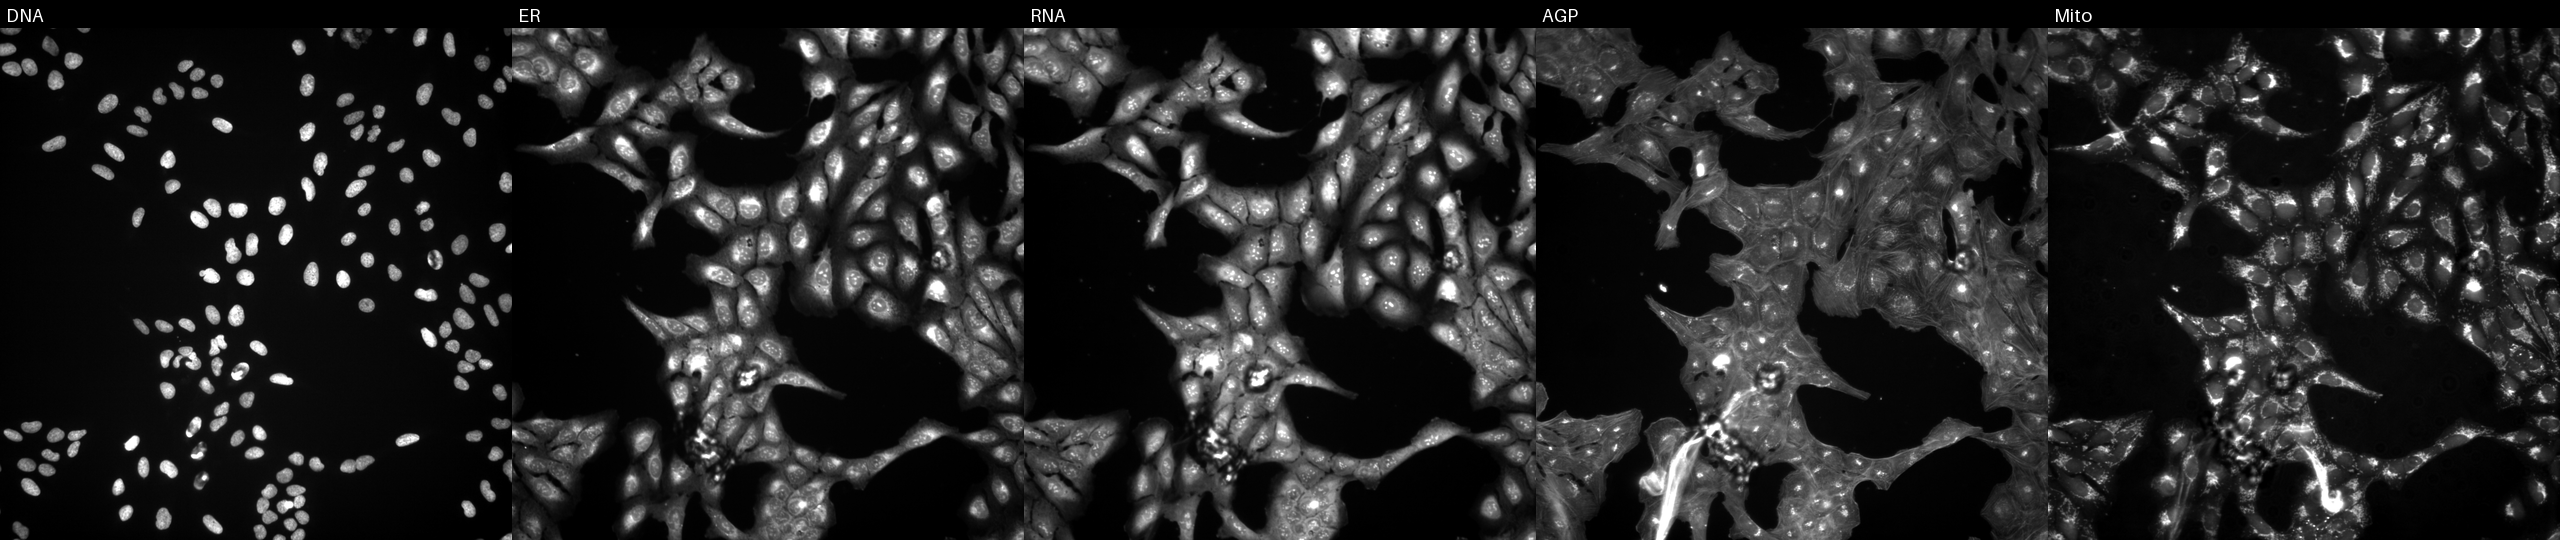
JUMP Cell Painting — COMPOUND plate. U2OS cells untreated (empty-well control) (JUMP id JCP2022_999999). From left to right: Hoechst 33342, concanavalin A, SYTO 14, phalloidin and WGA, MitoTracker.